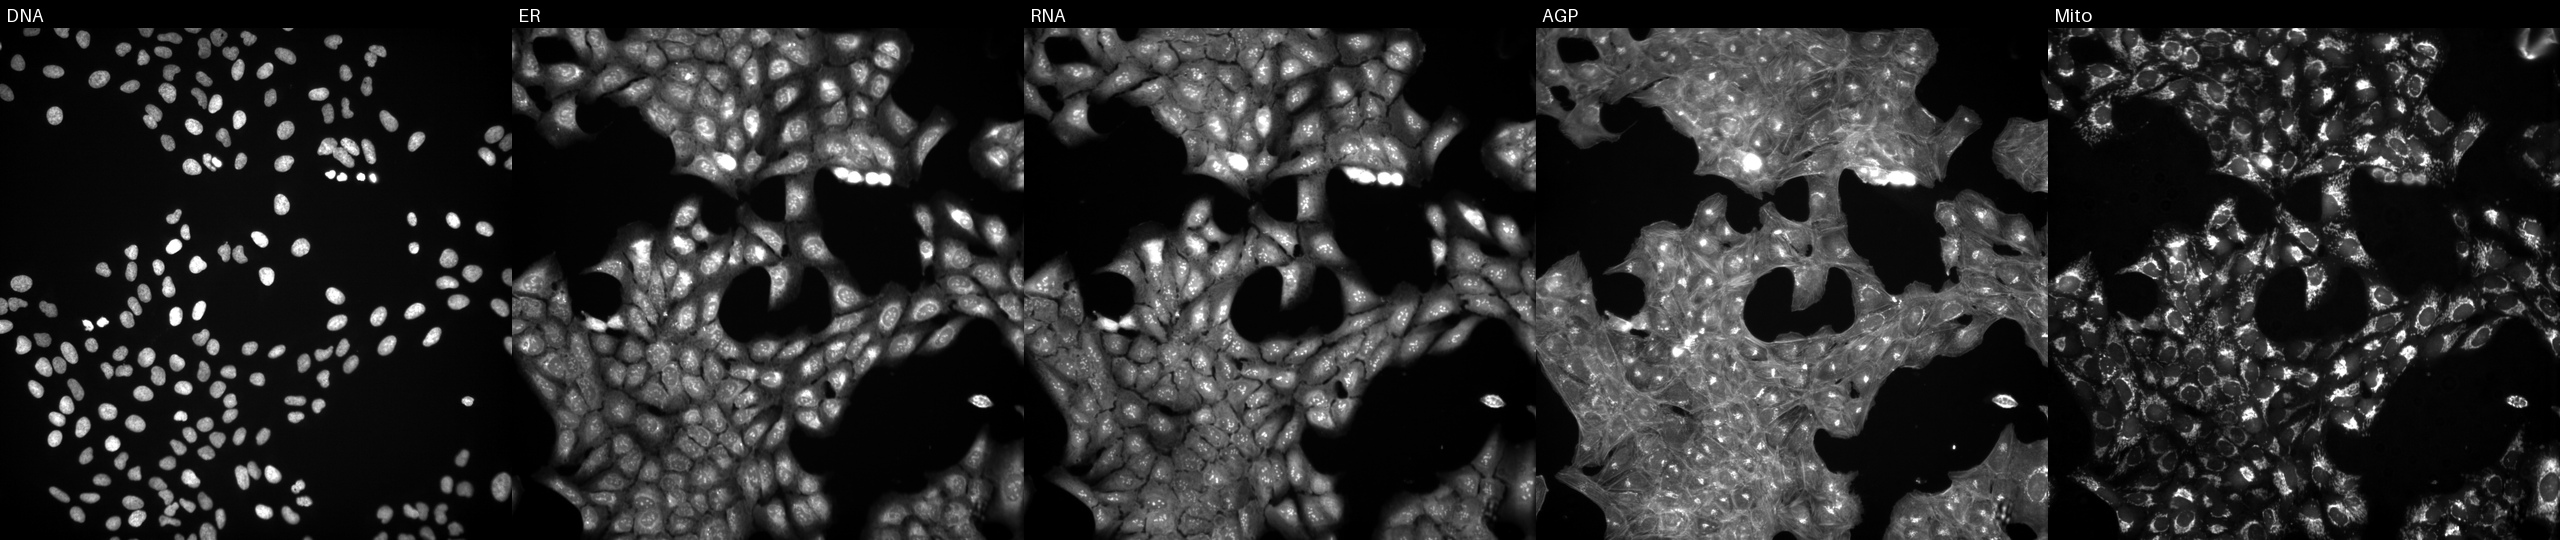
Panels show, left to right, DNA (nuclei); ER (endoplasmic reticulum); RNA (nucleoli and cytoplasmic RNA); AGP (actin cytoskeleton, Golgi, and plasma membrane); Mito (mitochondria). U2OS osteosarcoma cells exposed to a small-molecule compound. Cell Painting assay, JUMP-CP dataset. Source 3, plate JCPQC051, well H05.